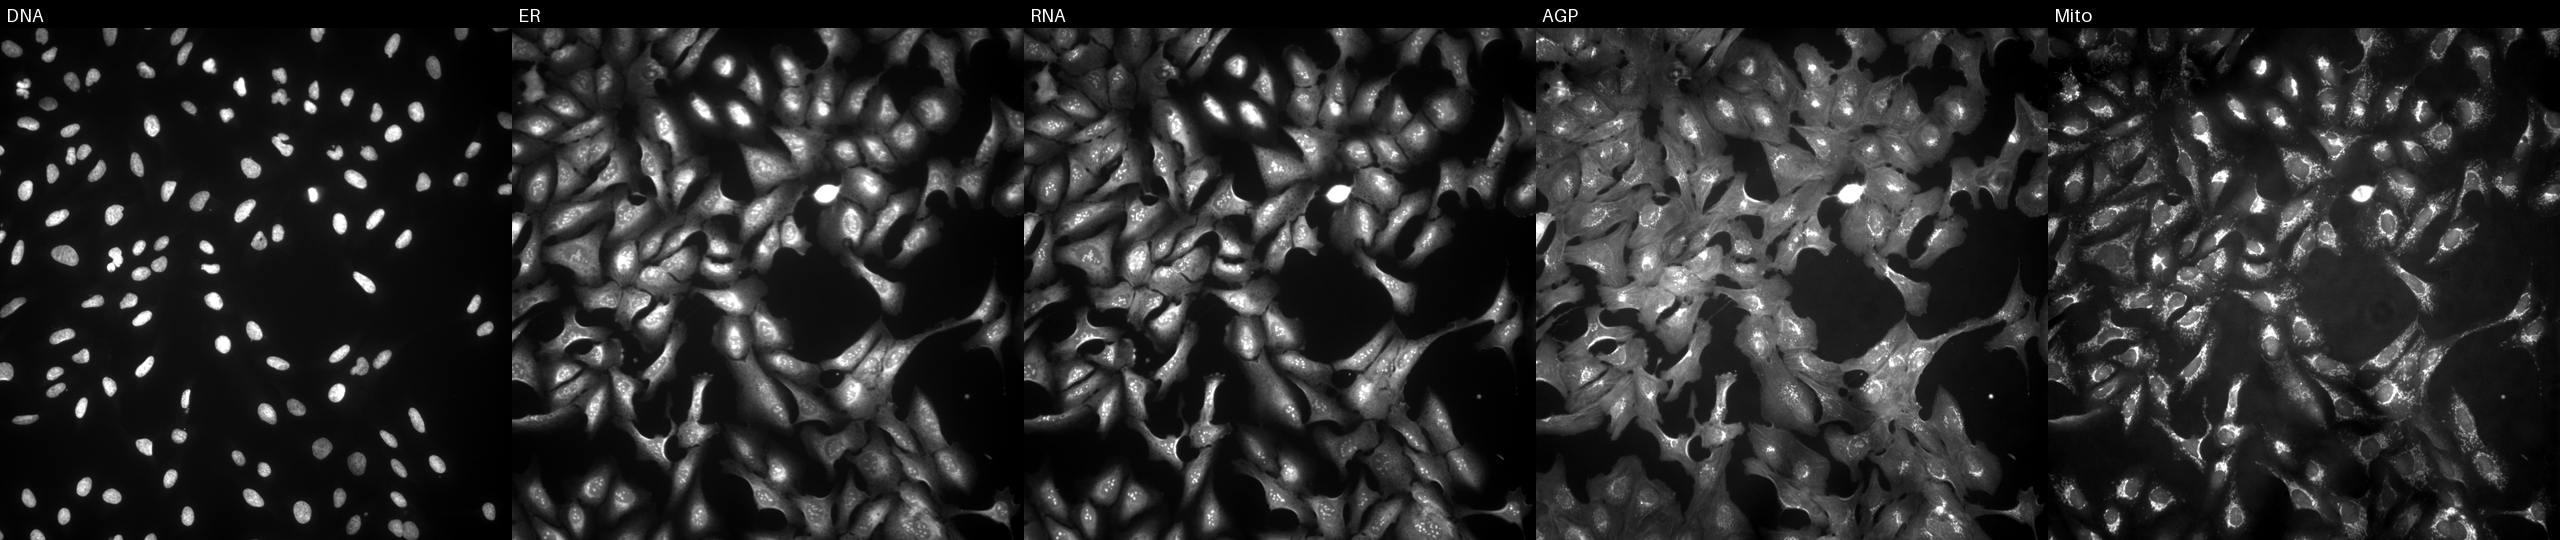
From left to right: DNA, ER, RNA, AGP, and Mito. U2OS osteosarcoma cells with UBA5 overexpressed (ORF) (JUMP id JCP2022_903880). Cell Painting assay, JUMP-CP dataset. Source 4, plate BR00123506, well E12.